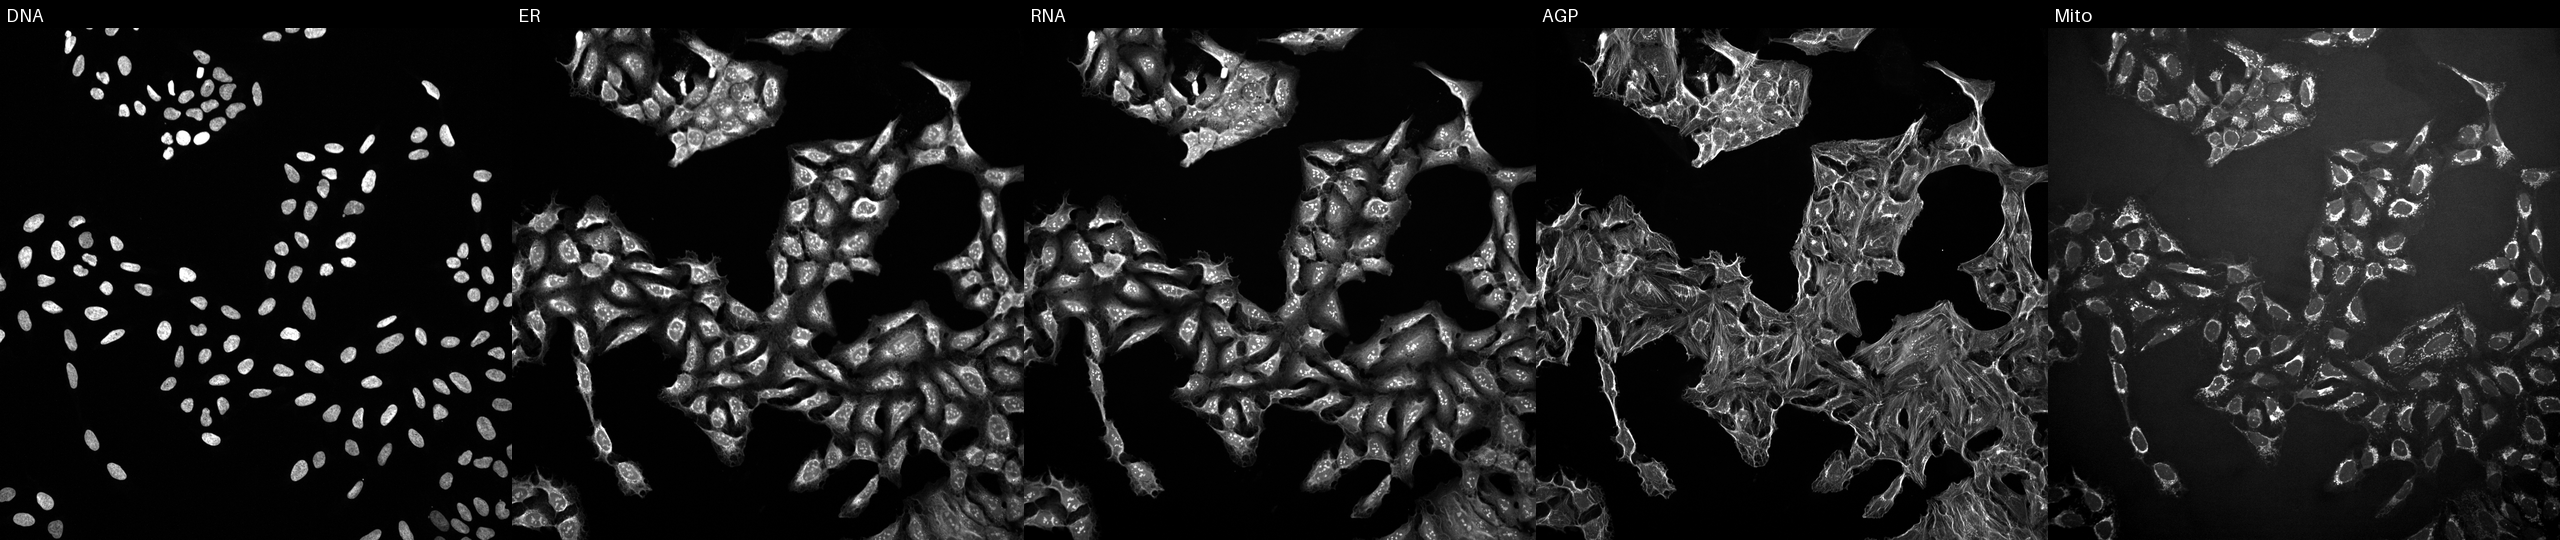
This image strip shows the five Cell Painting channels for a single field of U2OS cells perturbed with a small-molecule compound [SMILES: CC(C)C(C(=O)N=c1[nH]ccs1)c1ccc(Cl)cc1] (JUMP id JCP2022_004940). From left to right: DNA (nuclei); ER (endoplasmic reticulum); RNA (nucleoli and cytoplasmic RNA); AGP (actin cytoskeleton, Golgi, and plasma membrane); Mito (mitochondria).